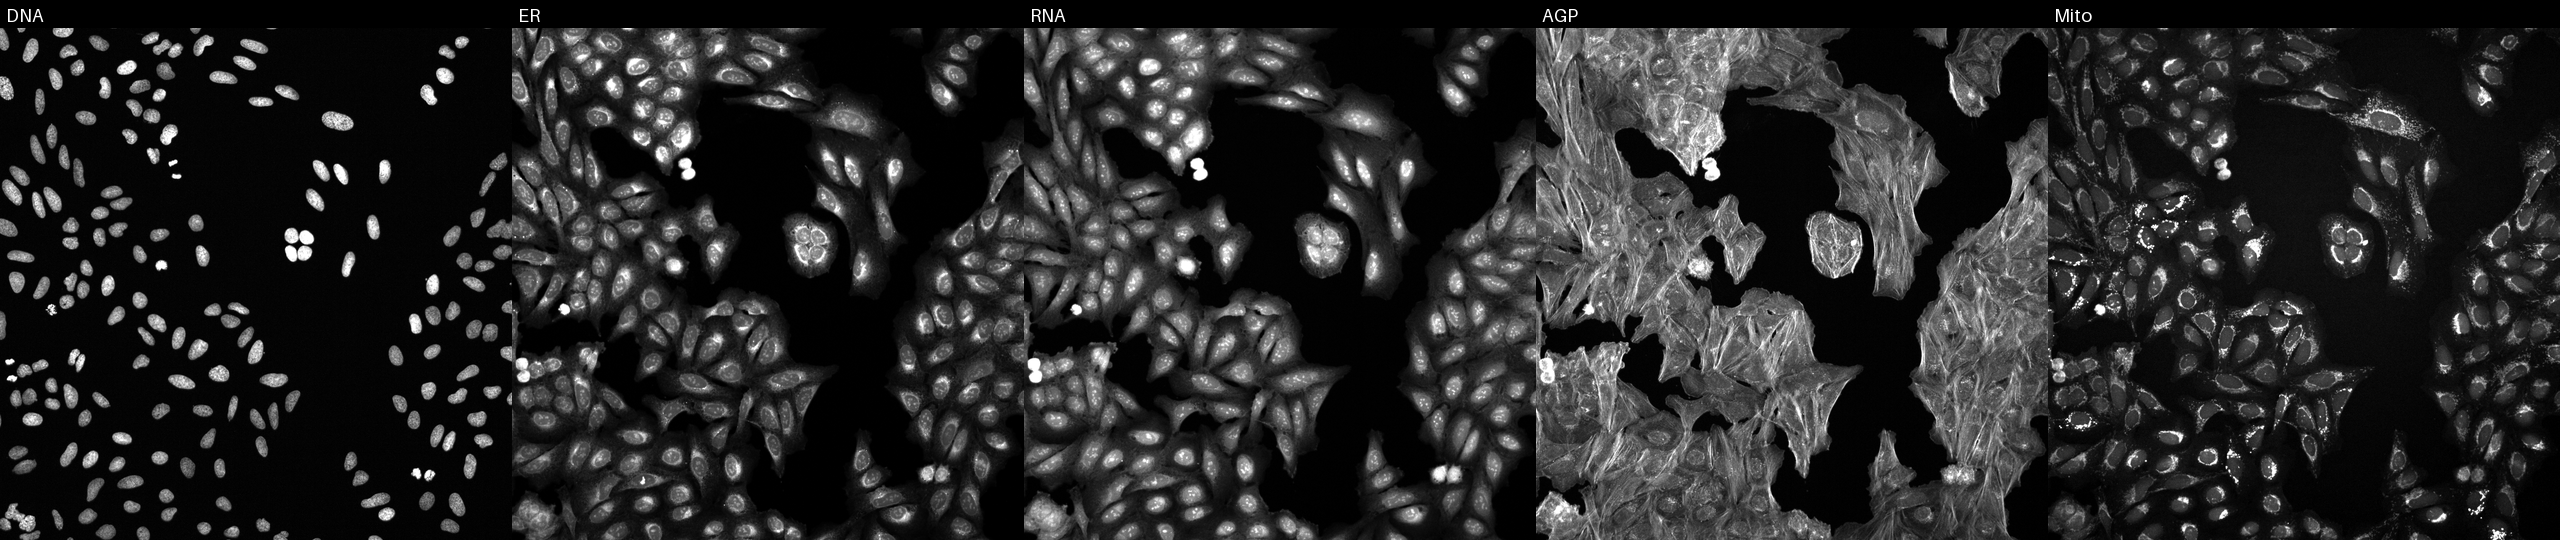
JUMP Cell Painting — TARGET2 plate. U2OS cells exposed to a small-molecule compound (InChIKey NZHGWWWHIYHZNX-UHFFFAOYSA-N) (JUMP id JCP2022_062326). Channels (left→right): DNA, ER, RNA, AGP, and Mito.